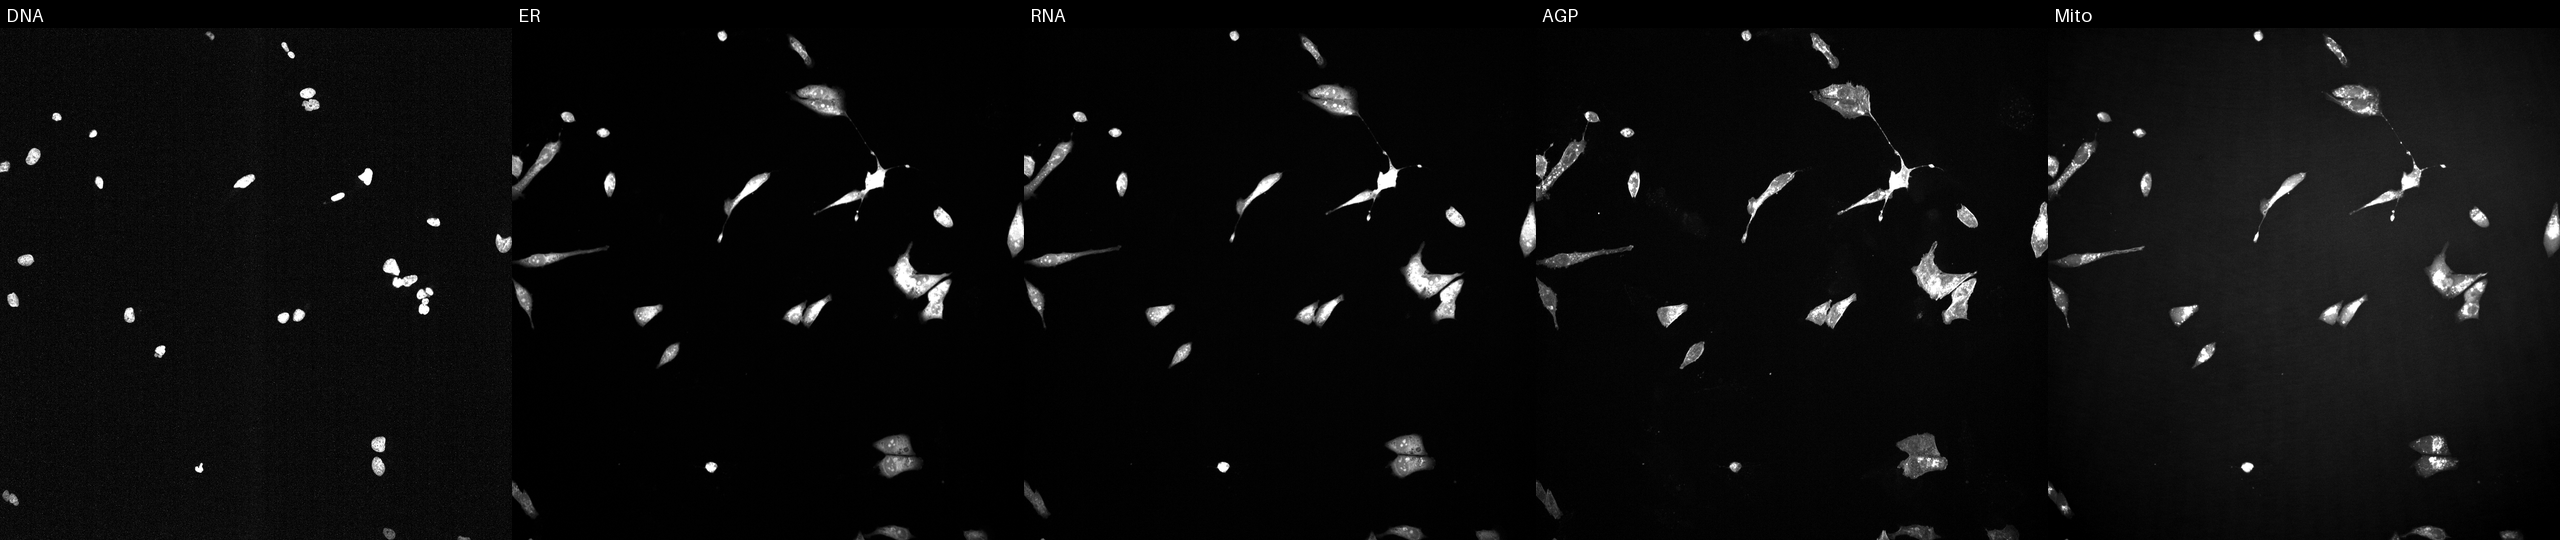
U2OS cells, Cell Painting assay, perturbed with a small-molecule compound (InChIKey VERWOWGGCGHDQE-UHFFFAOYSA-N) [SMILES: Cc1cc(N=c2[nH]cc(Cl)c(=Nc3ccccc3S(=O)(=O)C(C)C)[nH]2)c(OC(C)C)cc1C1CCNCC1] (JUMP id JCP2022_093480). From left to right: DNA, ER, RNA, AGP, and Mito. Each panel is percentile-stretched 16-bit fluorescence.